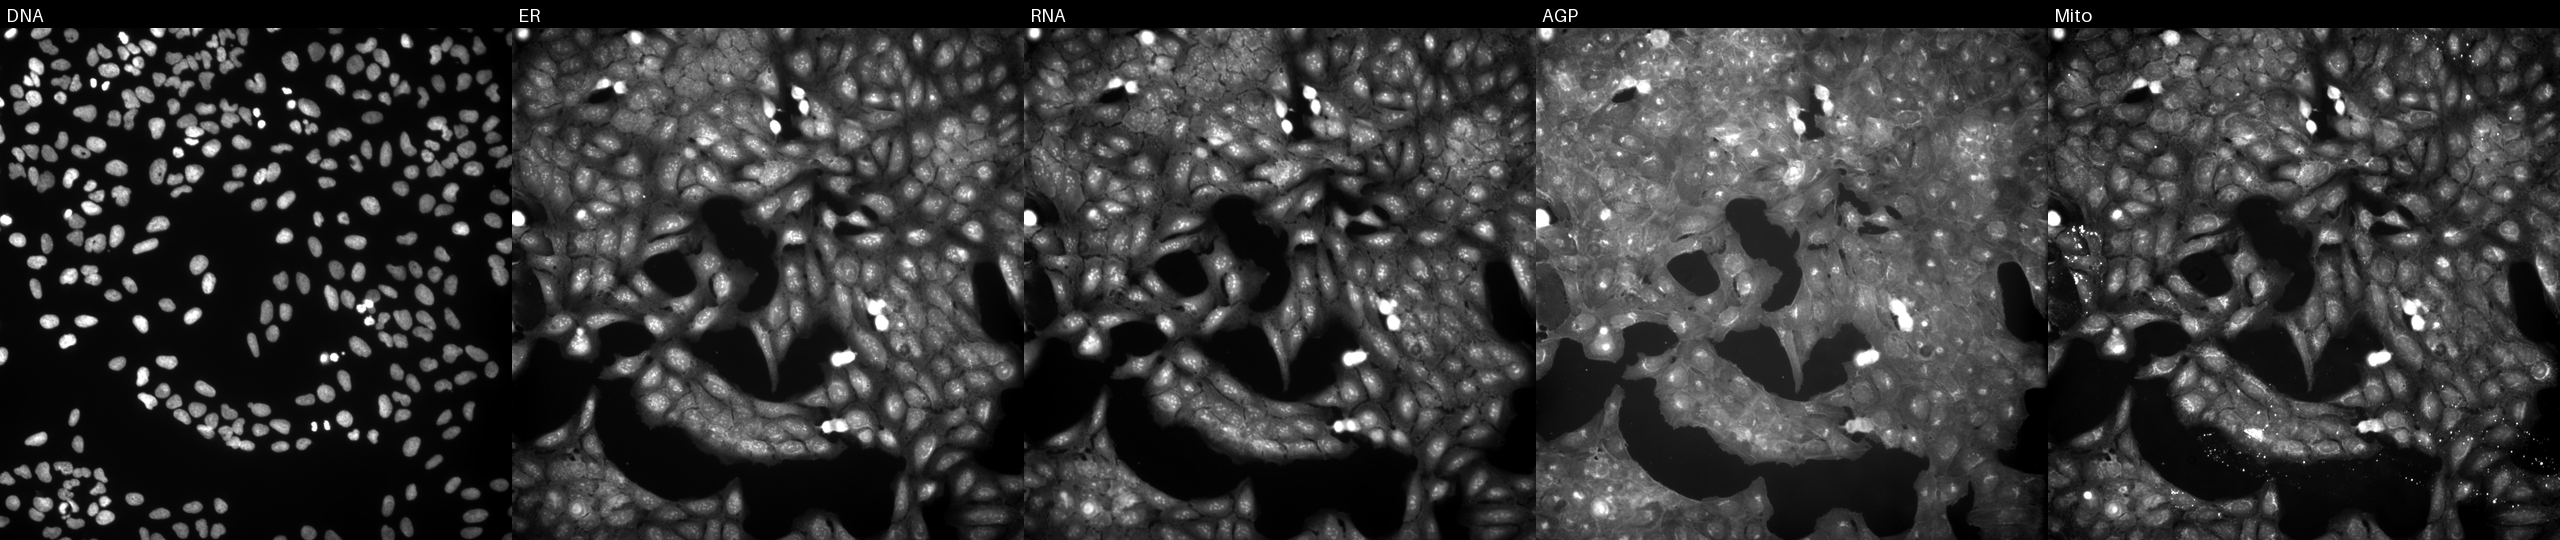
Panels show, left to right, DNA (nuclei); ER (endoplasmic reticulum); RNA (nucleoli and cytoplasmic RNA); AGP (actin cytoskeleton, Golgi, and plasma membrane); Mito (mitochondria). U2OS osteosarcoma cells perturbed with a small-molecule compound (InChIKey OZXFTSNPYNIBCW-UHFFFAOYSA-N). Cell Painting assay, JUMP-CP dataset.